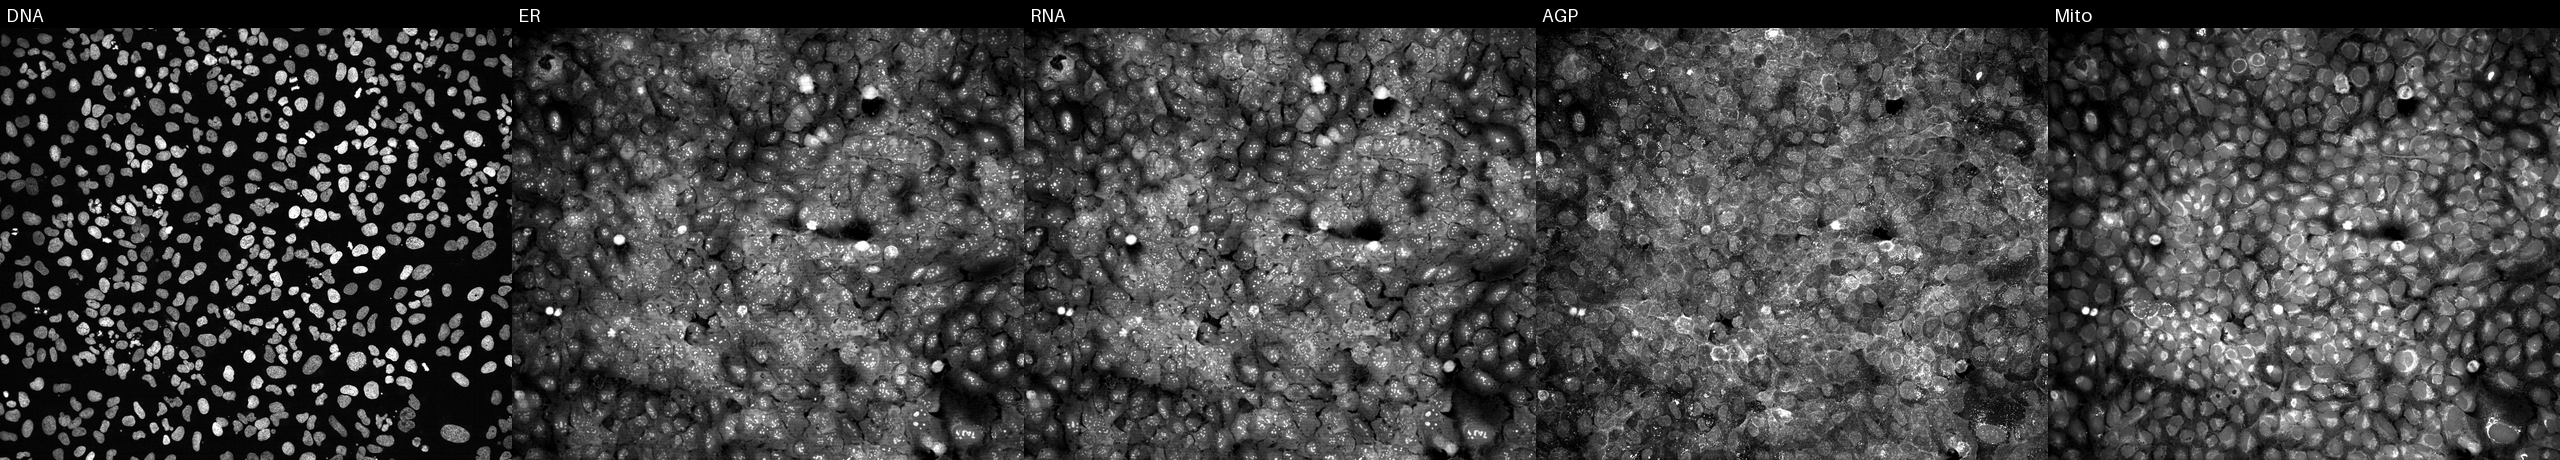
U2OS cells, Cell Painting assay, CRISPR-edited to disrupt GBA (JUMP id JCP2022_802626). Panels show, left to right, Hoechst 33342, concanavalin A, SYTO 14, phalloidin and WGA, MitoTracker. Each panel is percentile-stretched 16-bit fluorescence.